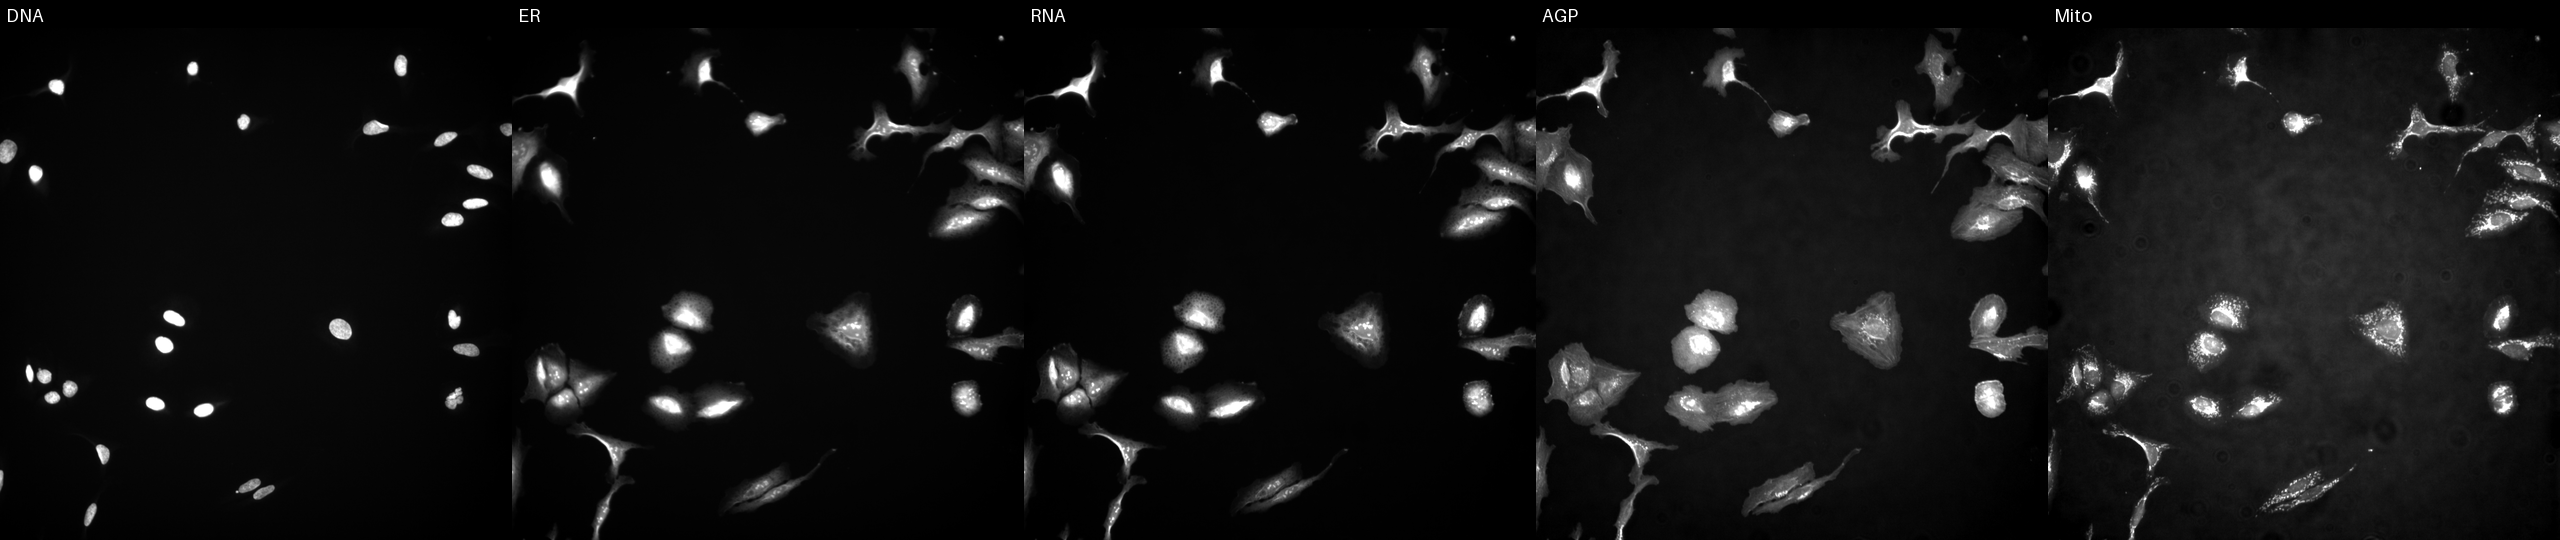
JUMP Cell Painting — ORF plate. U2OS cells transduced with an ORF construct for ZNF572. From left to right: DNA, ER, RNA, AGP, and Mito.